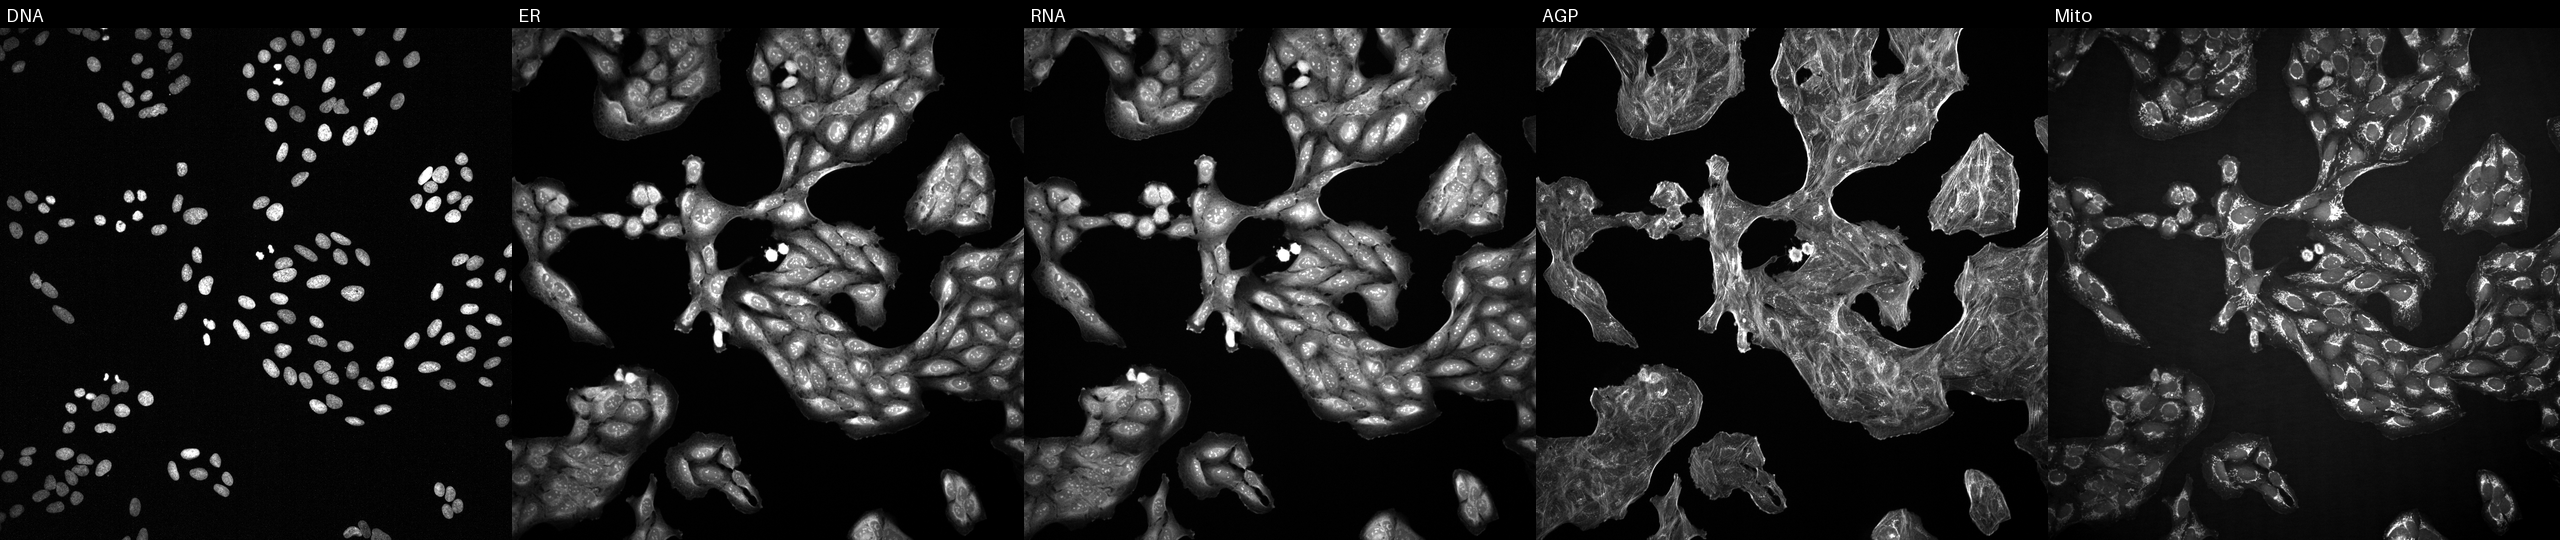
The five panels, left to right, show DNA, ER, RNA, AGP, and Mito. U2OS osteosarcoma cells exposed to the positive-control compound dexamethasone (JUMP id JCP2022_025848). Cell Painting assay, JUMP-CP dataset. Source 2, plate 1053601756, well O24.